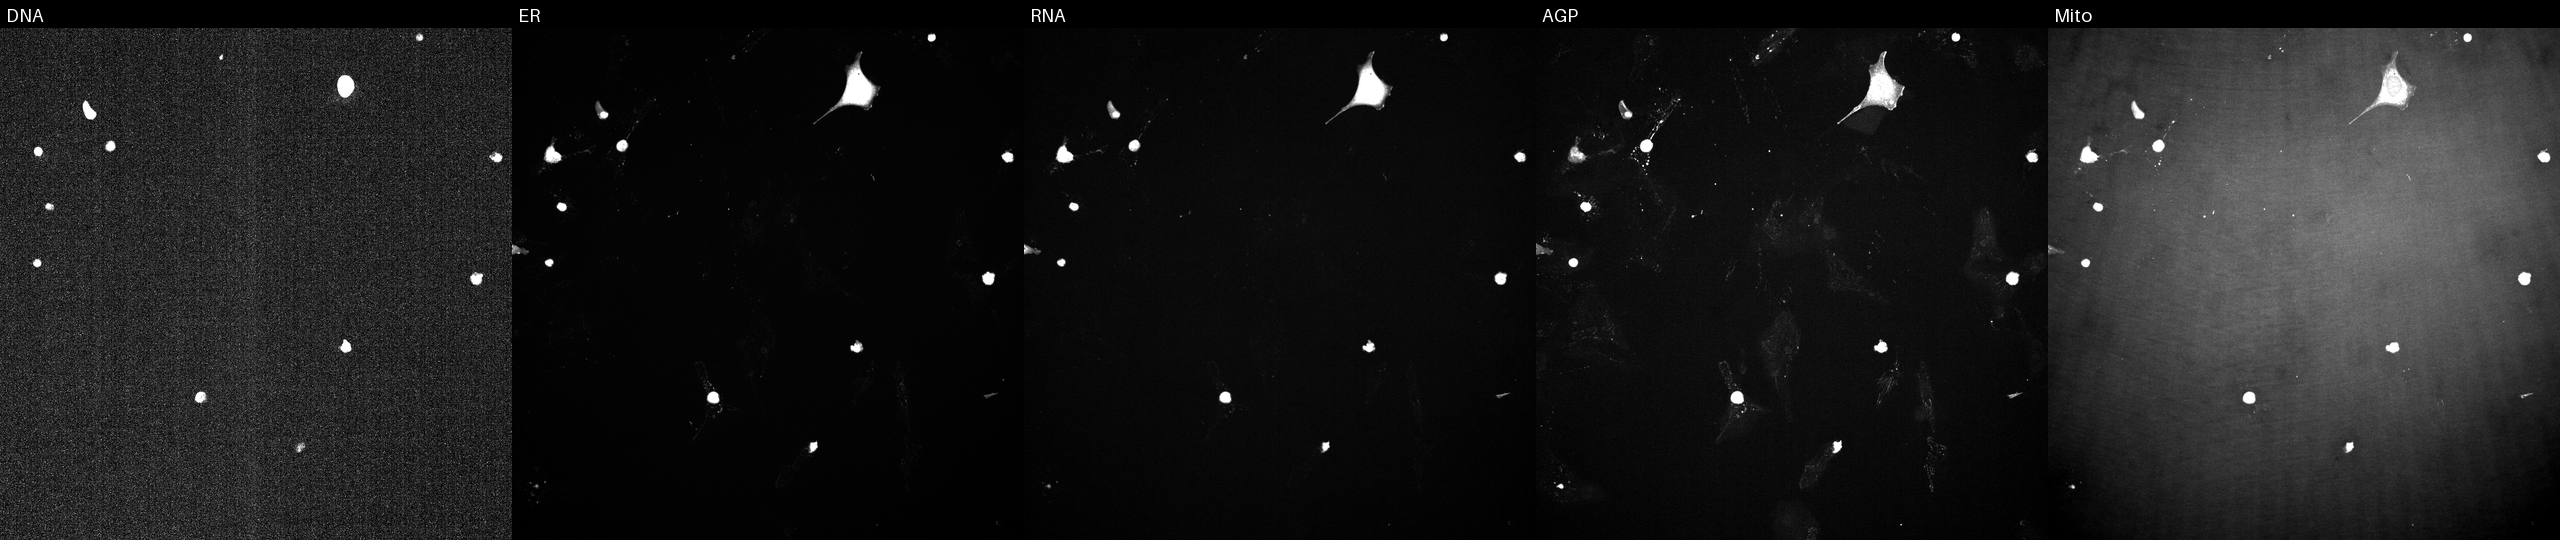
Five-channel Cell Painting image of U2OS cells exposed to a small-molecule compound (InChIKey SOOPLNPQGWJZHY-UHFFFAOYSA-N) (JUMP id JCP2022_084606). Panels show, left to right, DNA, ER, RNA, AGP, and Mito.